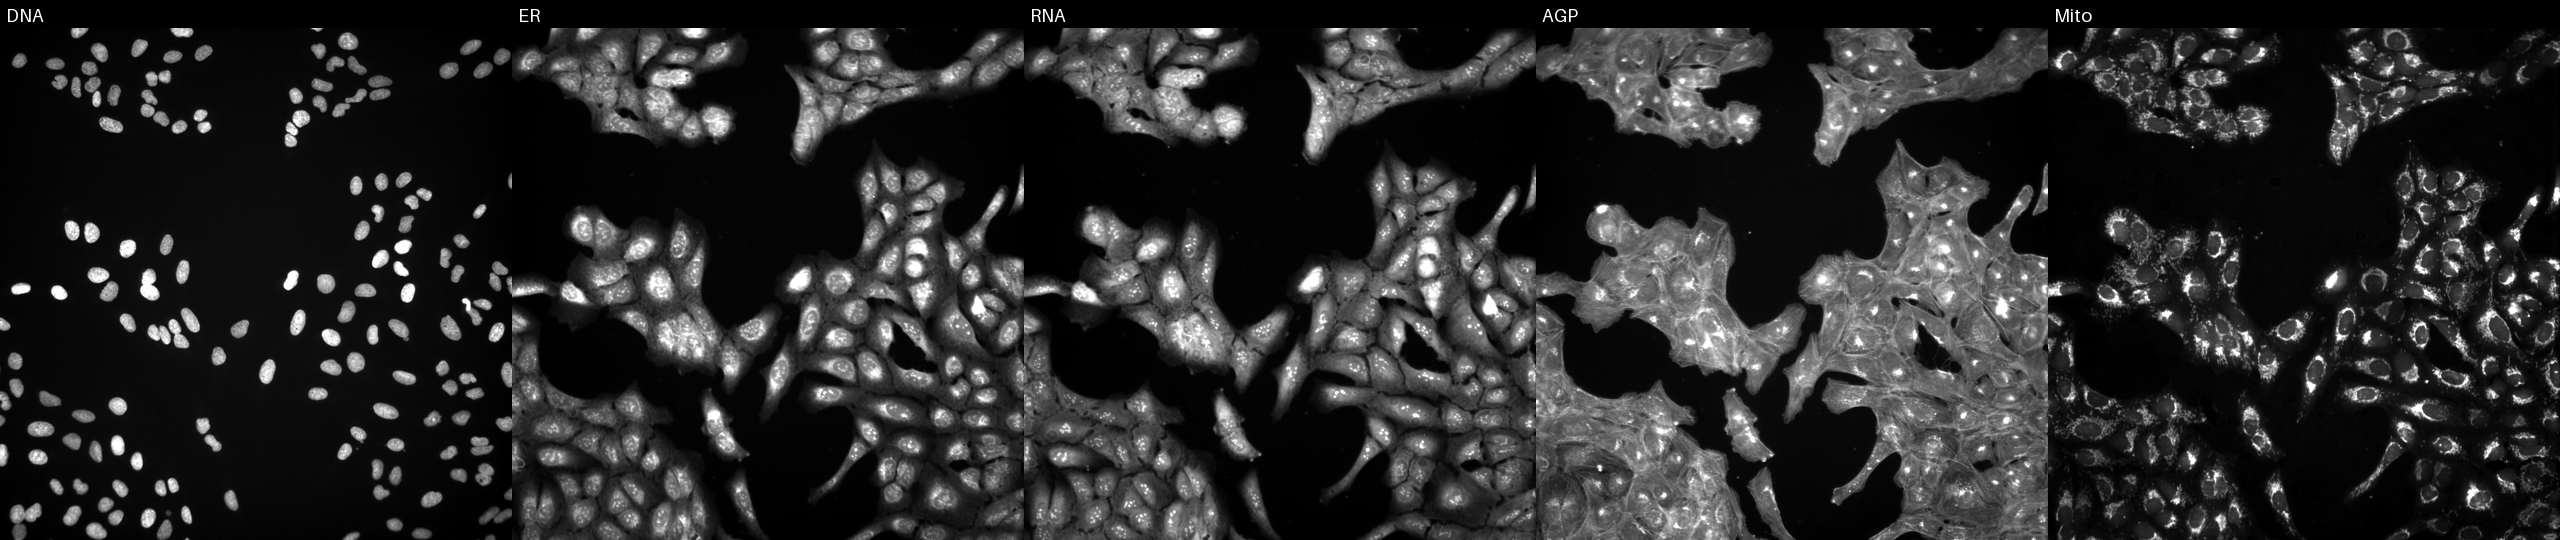
High-content fluorescence microscopy (Cell Painting). Cell line: U2OS. Perturbation: exposed to a small-molecule compound [SMILES: Cc1c(-c2ccnn2C)cc(C(=O)NCc2ccc(S(C)(=O)=O)cn2)c(=O)n1-c1cccc(C(F)(F)F)c1]. From left to right: Hoechst 33342, concanavalin A, SYTO 14, phalloidin and WGA, MitoTracker. Source 3, plate JCPQC051, well E17.